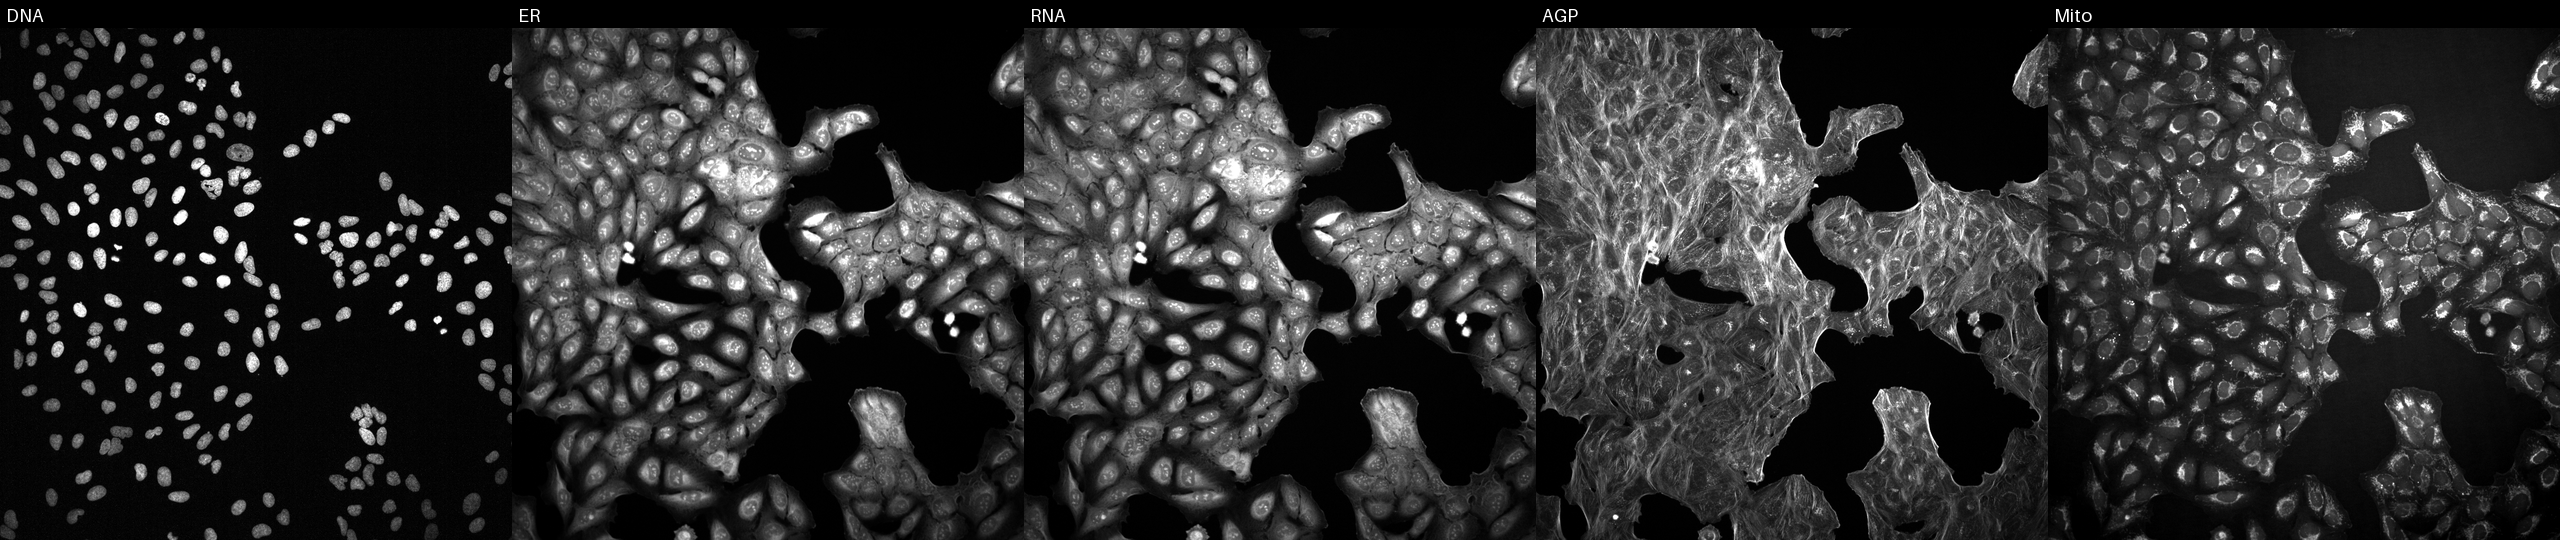
U2OS cells, Cell Painting assay, with an unidentified perturbation (not annotated in JUMP metadata). Channels (left→right): DNA (nuclei); ER (endoplasmic reticulum); RNA (nucleoli and cytoplasmic RNA); AGP (actin cytoskeleton, Golgi, and plasma membrane); Mito (mitochondria). Each panel is percentile-stretched 16-bit fluorescence.